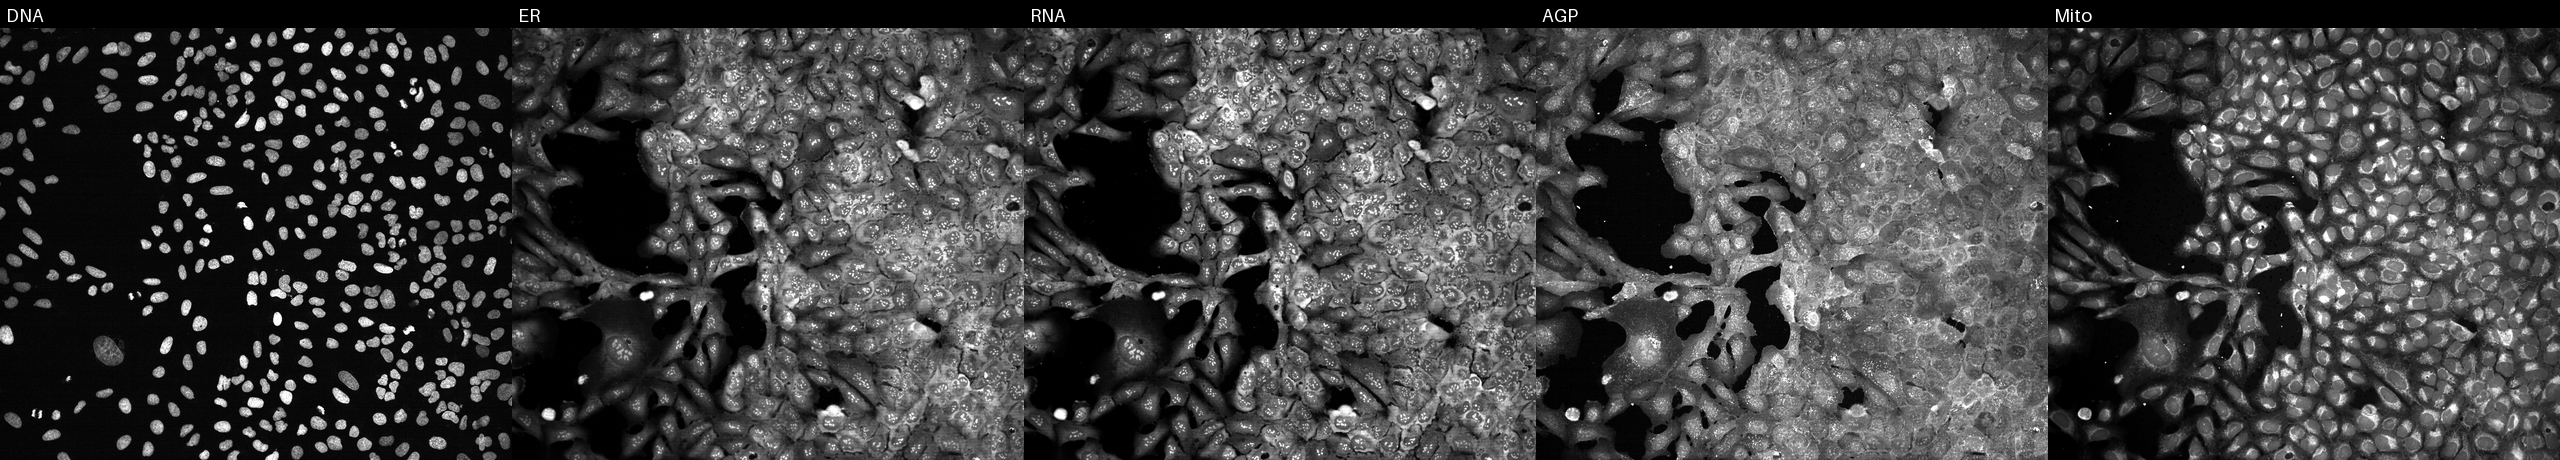
U2OS cells, Cell Painting assay, following CRISPR knockout of SLC22A23 (JUMP id JCP2022_806422). From left to right: DNA (nuclei); ER (endoplasmic reticulum); RNA (nucleoli and cytoplasmic RNA); AGP (actin cytoskeleton, Golgi, and plasma membrane); Mito (mitochondria). Each panel is percentile-stretched 16-bit fluorescence.